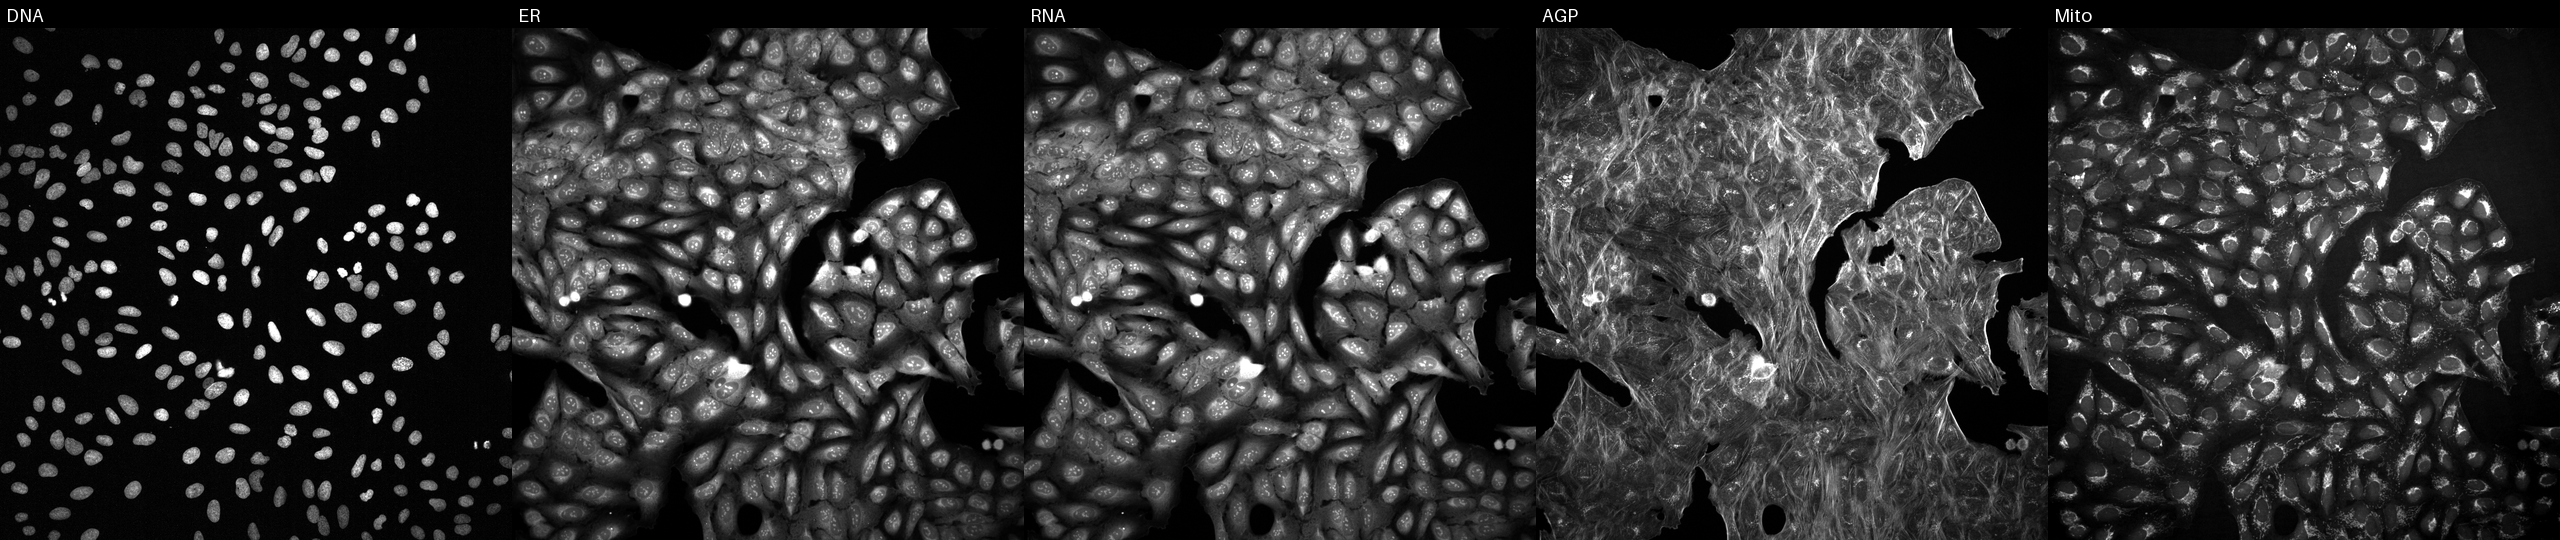
U2OS cells, Cell Painting assay, with an unidentified perturbation (not annotated in JUMP metadata). The five panels, left to right, show DNA, ER, RNA, AGP, and Mito. Each panel is percentile-stretched 16-bit fluorescence. Source 2, plate 1053601763, well D14.